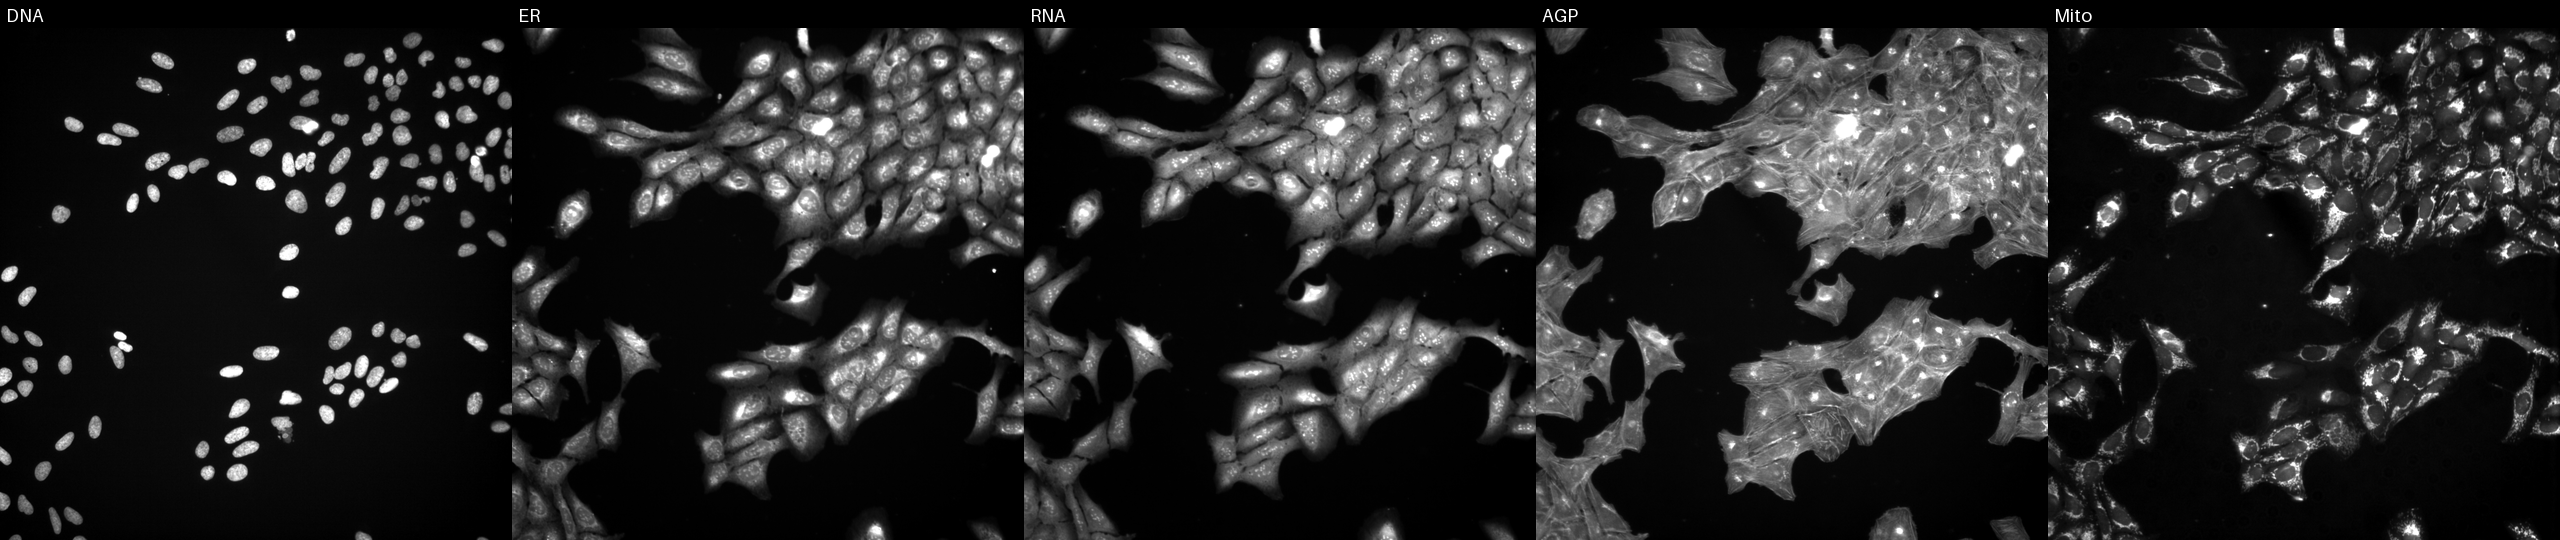
Channels (left→right): Hoechst 33342, concanavalin A, SYTO 14, phalloidin and WGA, MitoTracker. U2OS osteosarcoma cells perturbed with a small-molecule compound (InChIKey UCAGLBKTLXCODC-UHFFFAOYSA-N) (JUMP id JCP2022_088224). Cell Painting assay, JUMP-CP dataset. Source 3, plate JCPQC053, well K03.